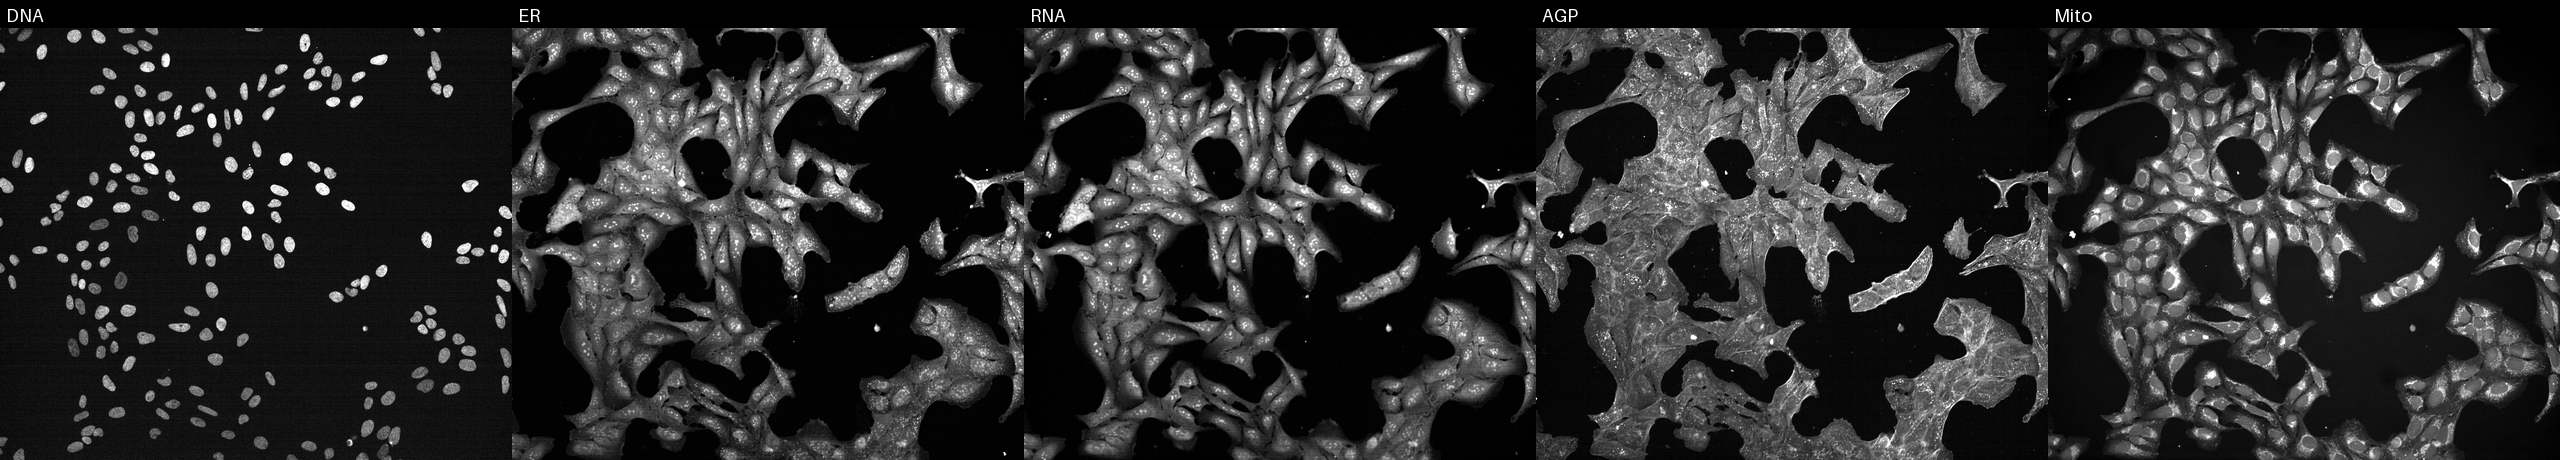
JUMP Cell Painting — TARGET2 plate. U2OS cells perturbed with a small-molecule compound (InChIKey CEUORZQYGODEFX-UHFFFAOYSA-N) (JUMP id JCP2022_010654). From left to right: DNA, ER, RNA, AGP, and Mito.